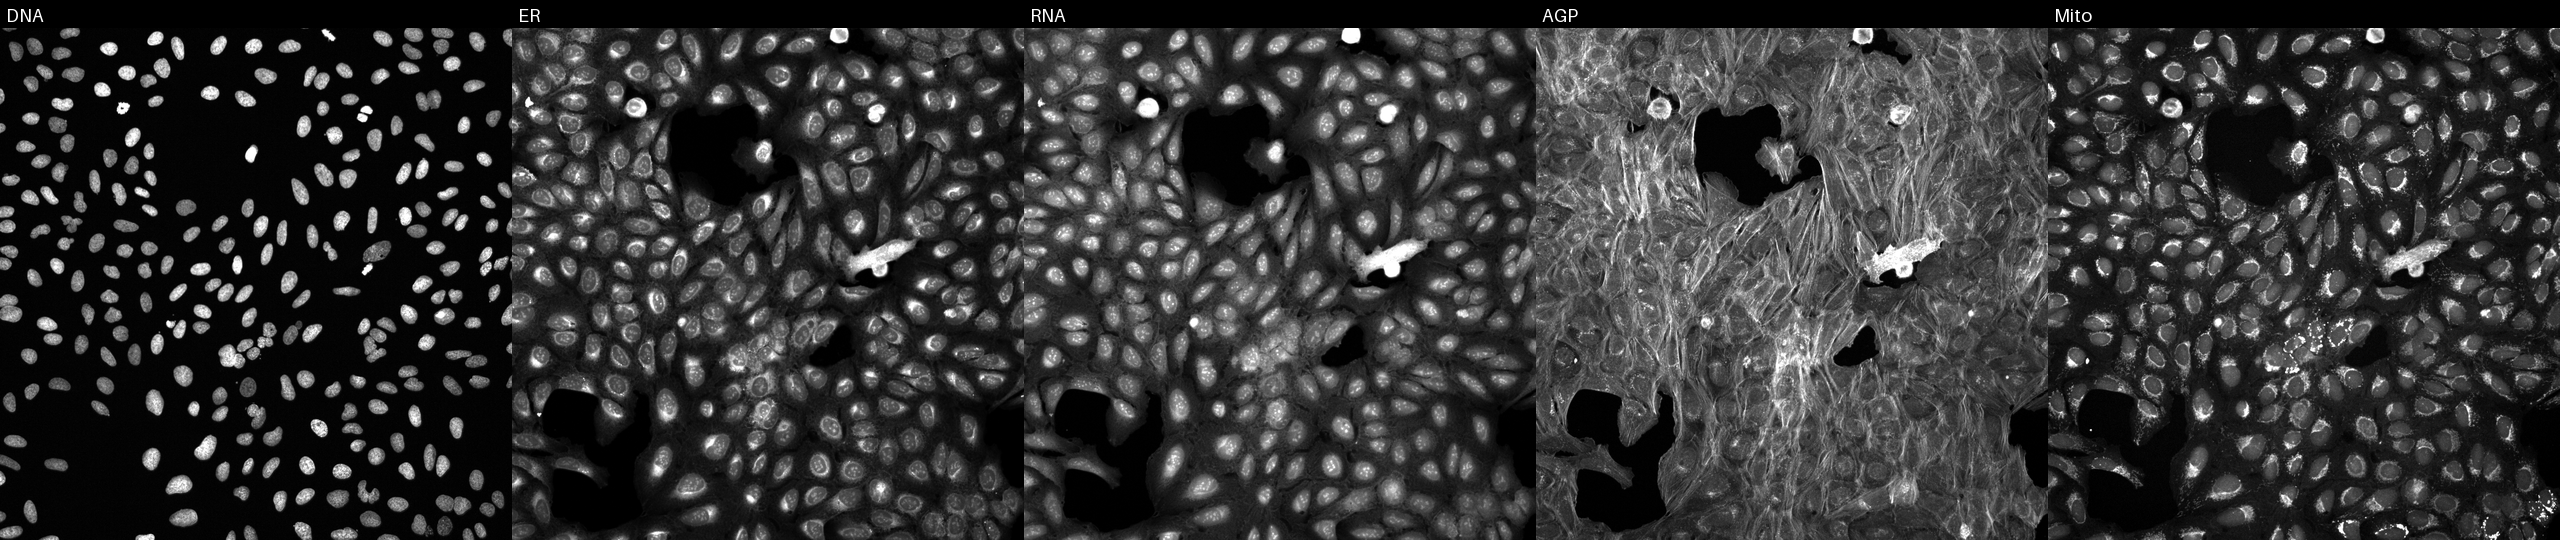
U2OS cells, Cell Painting assay, exposed to a small-molecule compound (InChIKey CKTSBUTUHBMZGZ-UHFFFAOYSA-N). Channels (left→right): DNA, ER, RNA, AGP, and Mito. Each panel is percentile-stretched 16-bit fluorescence.